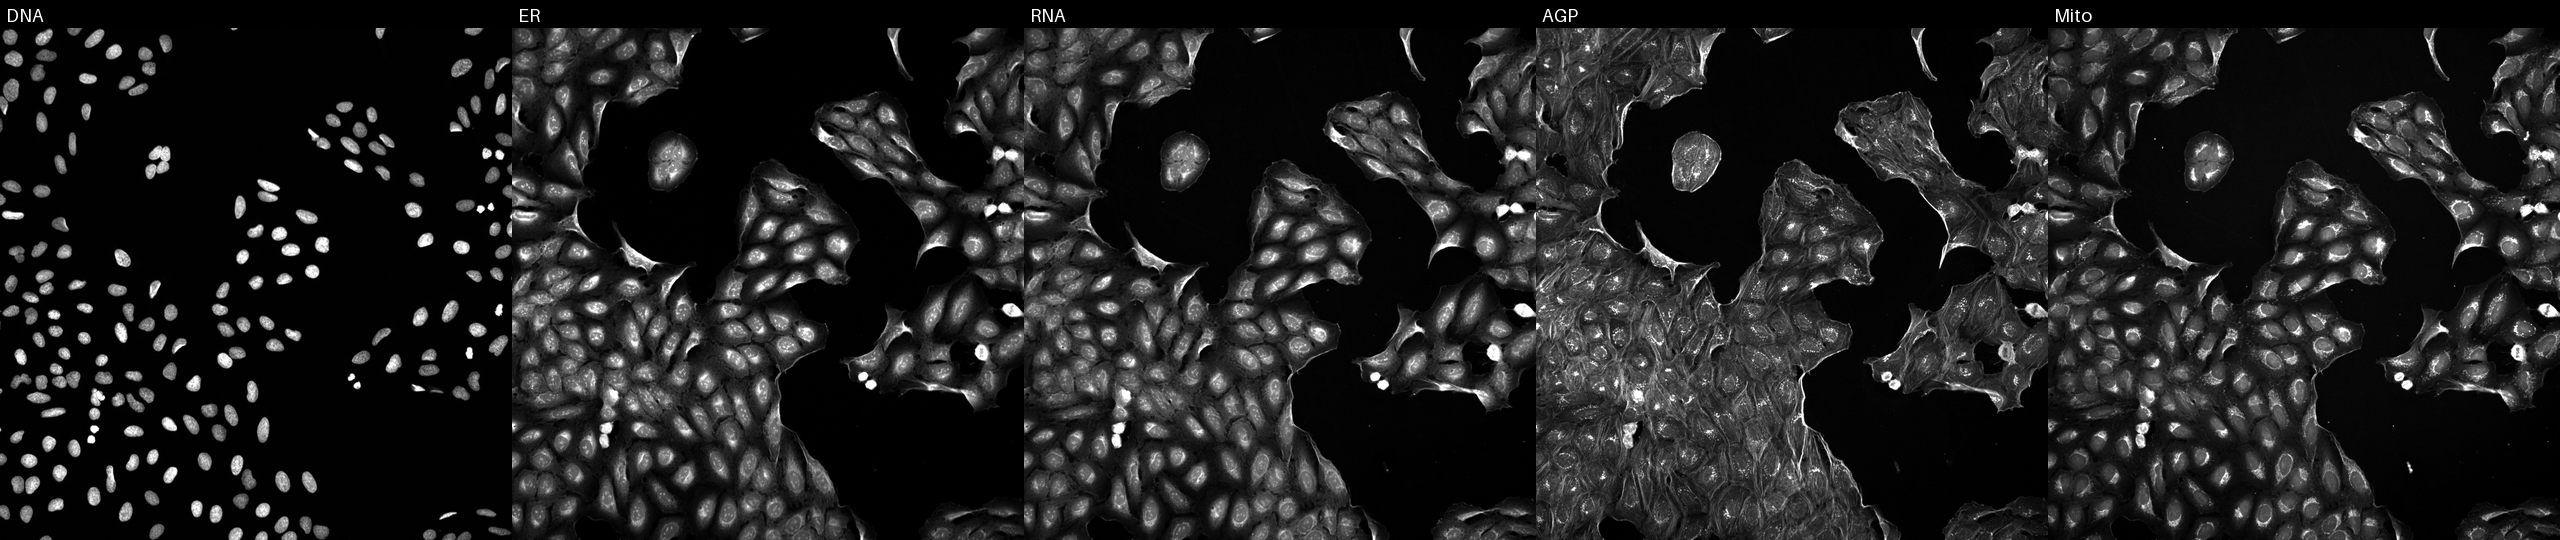
This image strip shows the five Cell Painting channels for a single field of U2OS cells perturbed with a small-molecule compound (InChIKey PMPPFYUIIKWEOH-UHFFFAOYSA-N). The five panels, left to right, show DNA (nuclei); ER (endoplasmic reticulum); RNA (nucleoli and cytoplasmic RNA); AGP (actin cytoskeleton, Golgi, and plasma membrane); Mito (mitochondria). Source 5, plate APTJUM105, well A20.